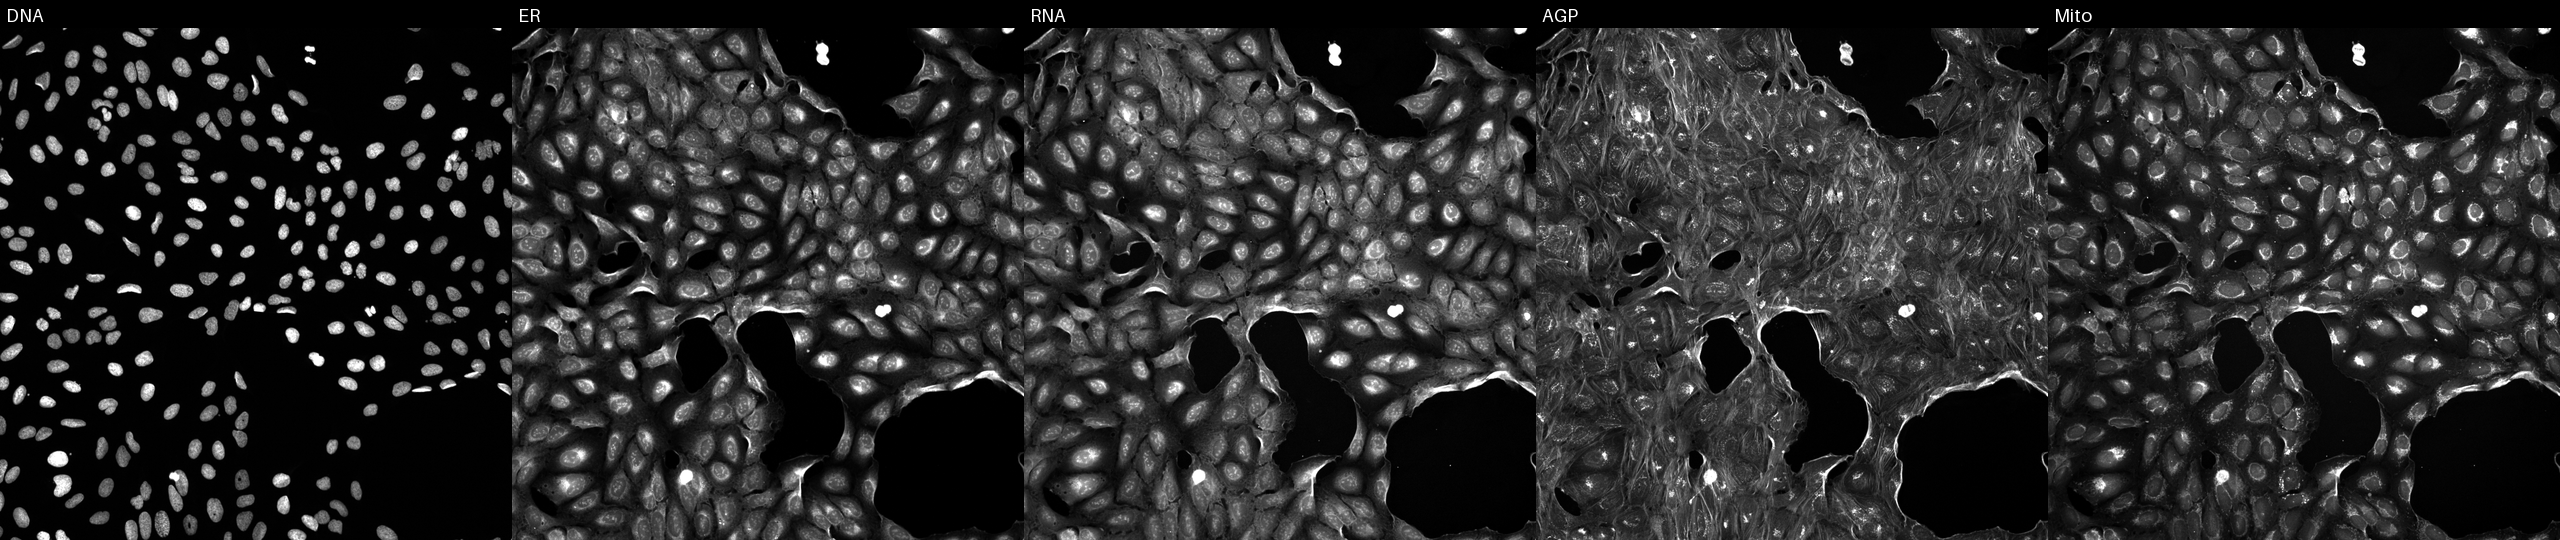
Five-channel Cell Painting image of U2OS cells treated with a small-molecule compound (InChIKey ONIBWKKTOPOVIA-UHFFFAOYSA-N). Panels show, left to right, DNA, ER, RNA, AGP, and Mito. Source 5, plate ACPJUM032, well M02.